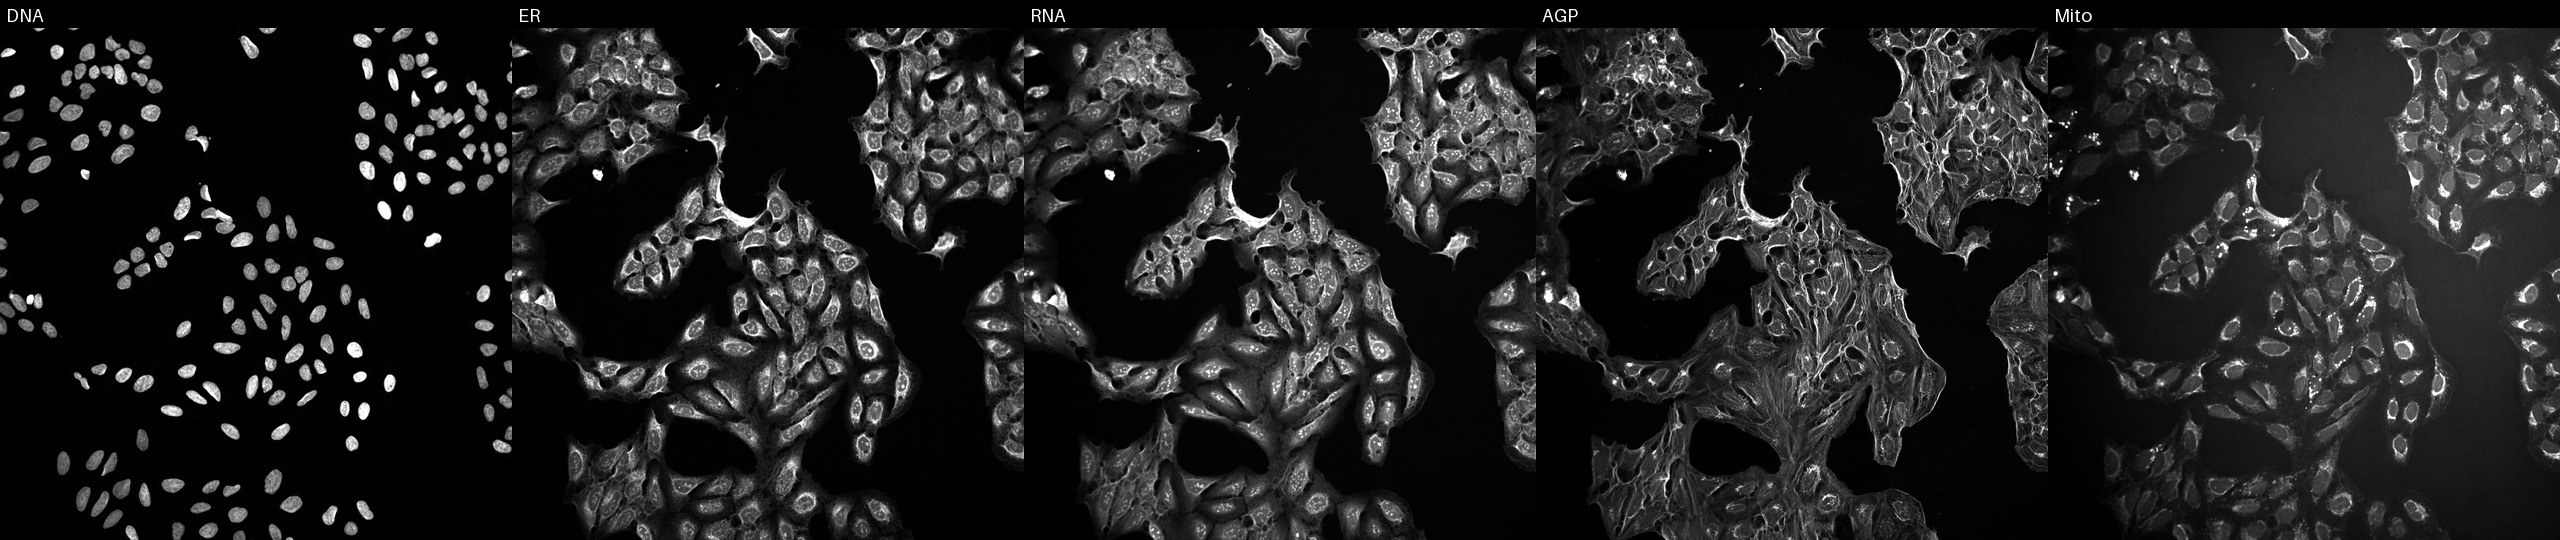
This image strip shows the five Cell Painting channels for a single field of U2OS cells exposed to the positive-control compound aloxistatin. Panels show, left to right, Hoechst 33342, concanavalin A, SYTO 14, phalloidin and WGA, MitoTracker. Source 10, plate Dest210531-152324, well M24.